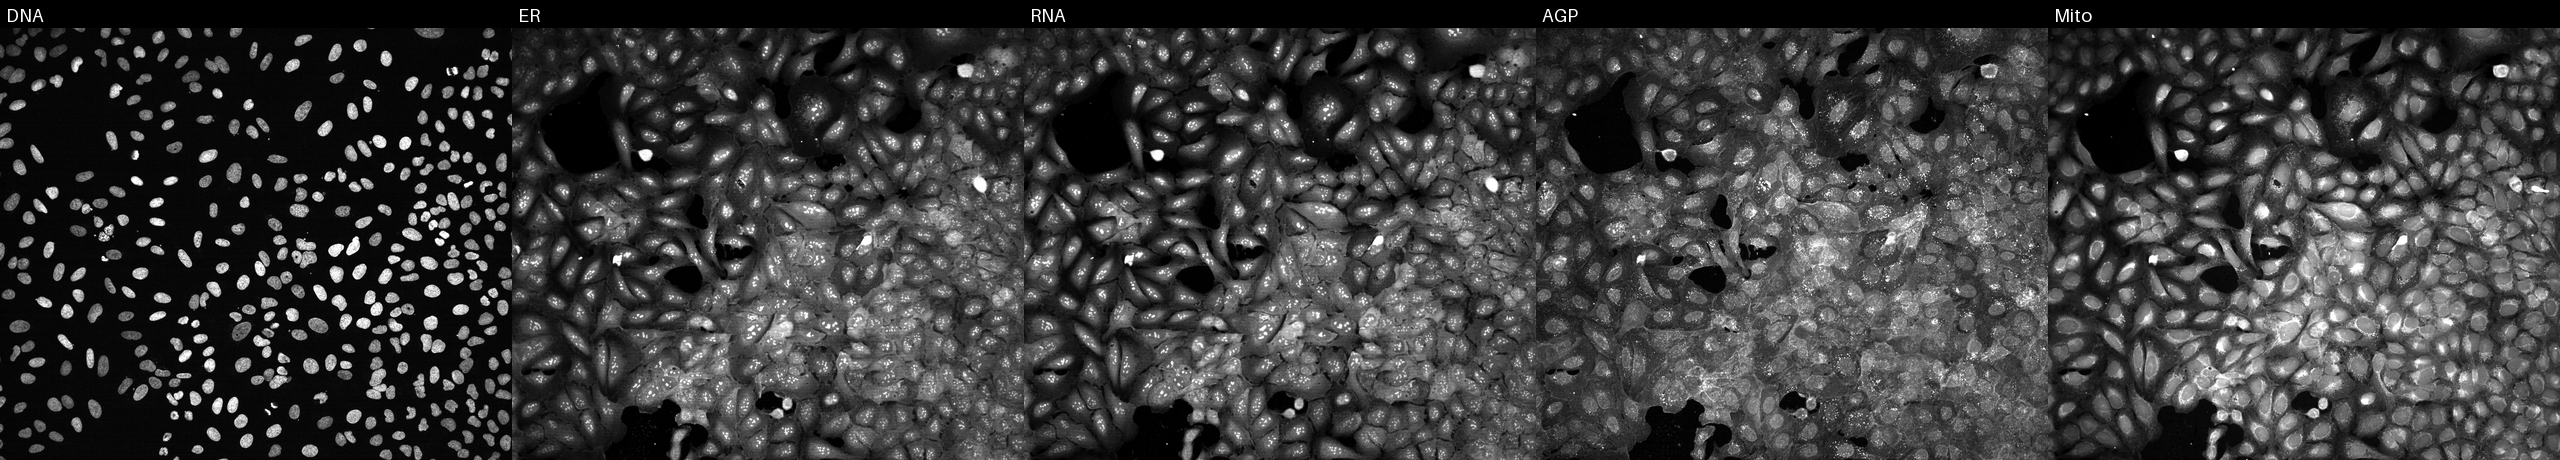
High-content fluorescence microscopy (Cell Painting). Cell line: U2OS. Perturbation: following CRISPR knockout of RAP1GAP (JUMP id JCP2022_805830). From left to right: DNA, ER, RNA, AGP, and Mito.